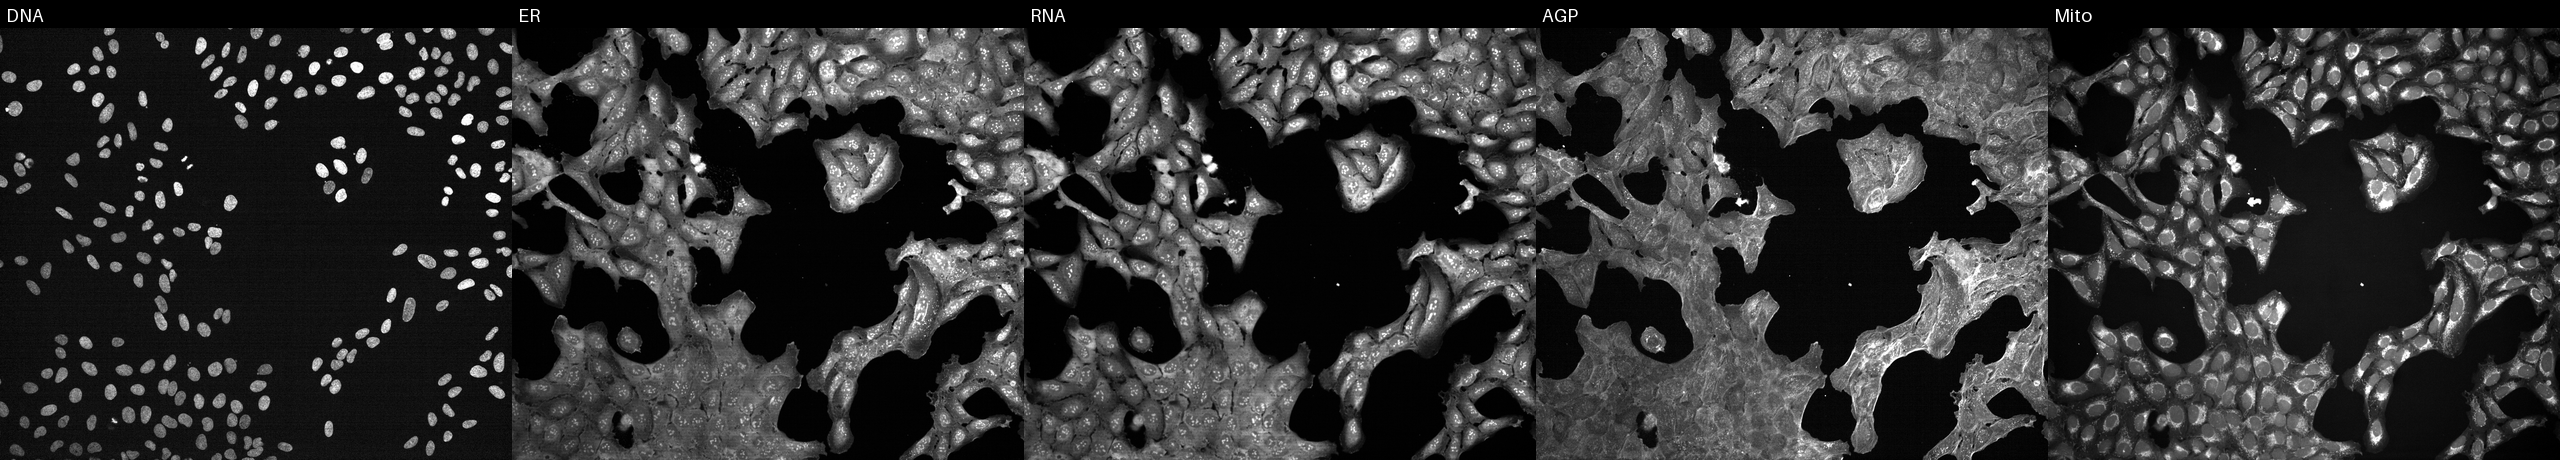
Channels (left→right): Hoechst 33342, concanavalin A, SYTO 14, phalloidin and WGA, MitoTracker. U2OS osteosarcoma cells treated with a small-molecule compound (JUMP id JCP2022_097998). Cell Painting assay, JUMP-CP dataset. Source 7, plate CP3-SC1-25, well P07.